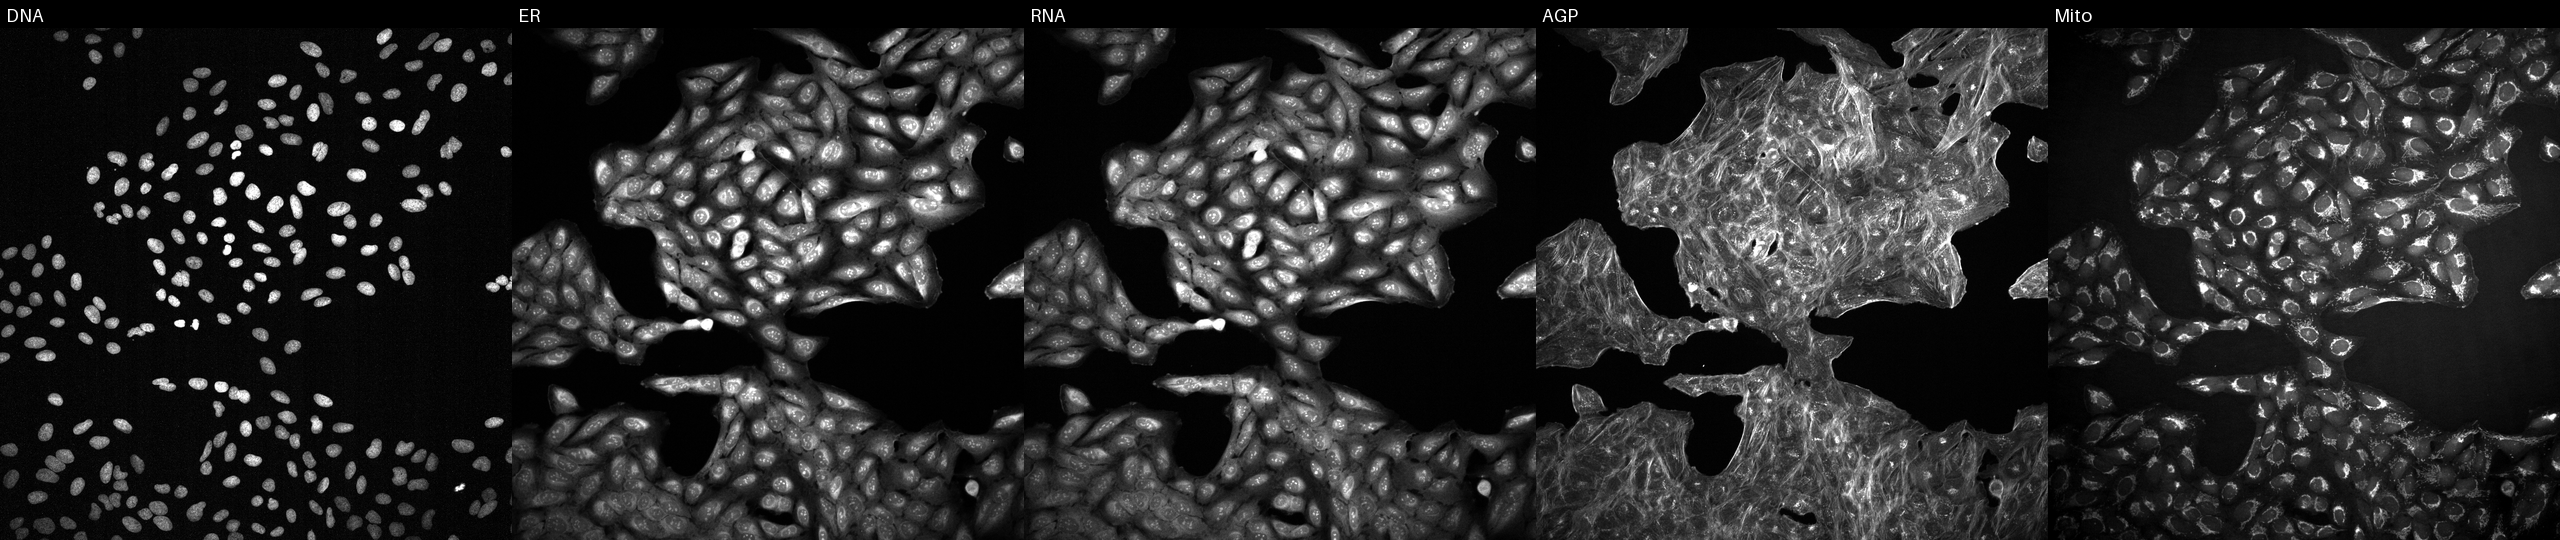
High-content fluorescence microscopy (Cell Painting). Cell line: U2OS. Perturbation: exposed to a small-molecule compound (JUMP id JCP2022_030094). From left to right: Hoechst 33342, concanavalin A, SYTO 14, phalloidin and WGA, MitoTracker.